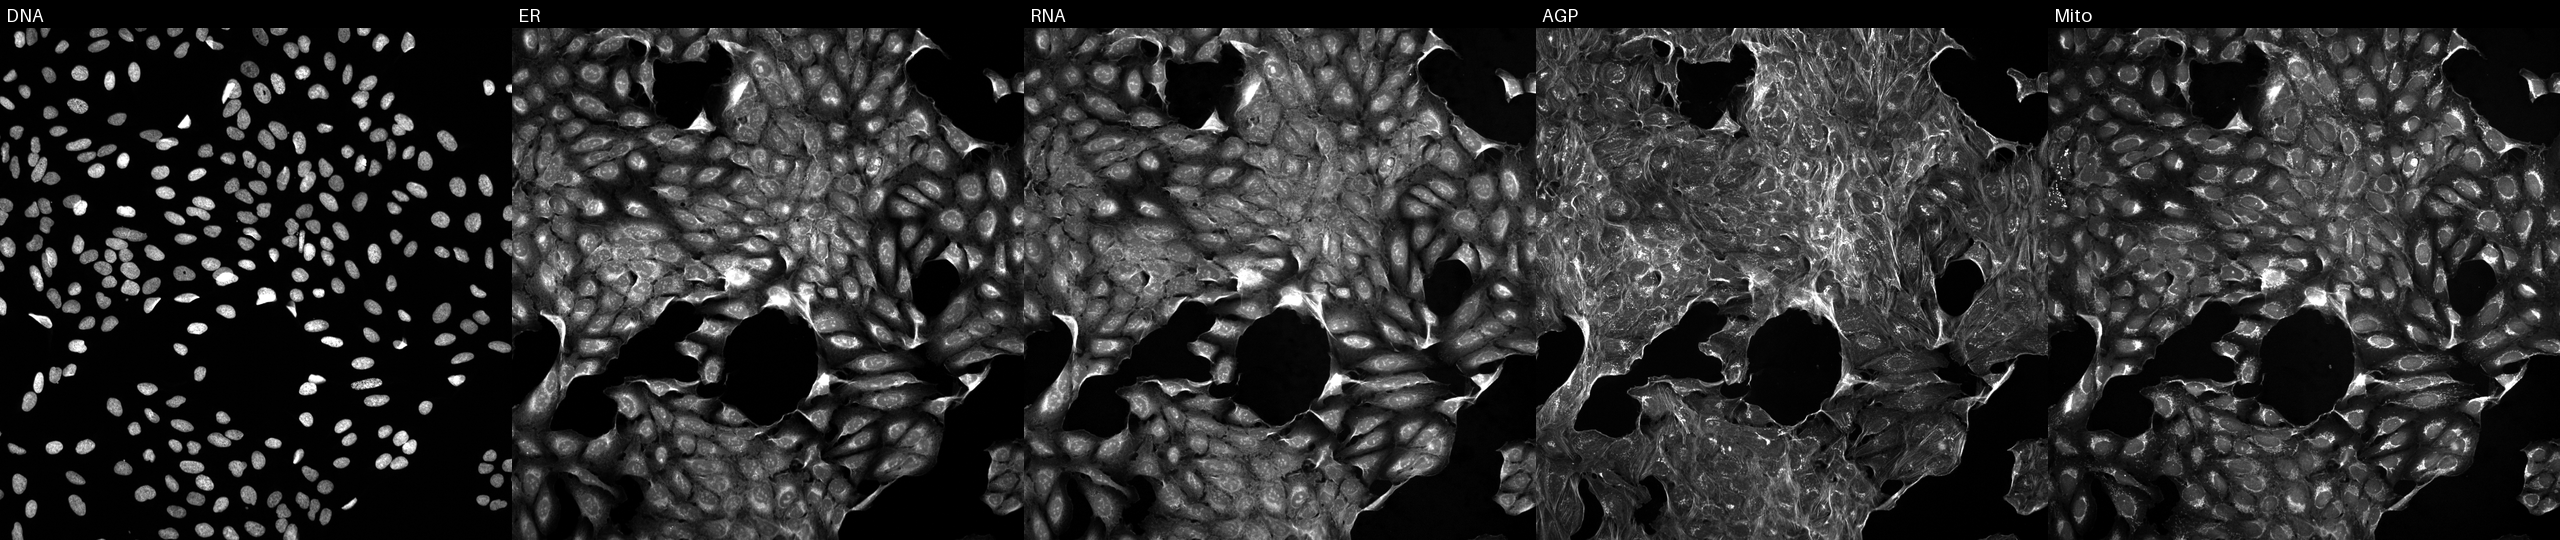
High-content fluorescence microscopy (Cell Painting). Cell line: U2OS. Perturbation: perturbed with a small-molecule compound (InChIKey KSCFJBIXMNOVSH-UHFFFAOYSA-N) (JUMP id JCP2022_046649). The five panels, left to right, show Hoechst 33342, concanavalin A, SYTO 14, phalloidin and WGA, MitoTracker. Source 5, plate ACPJUM032, well N13.